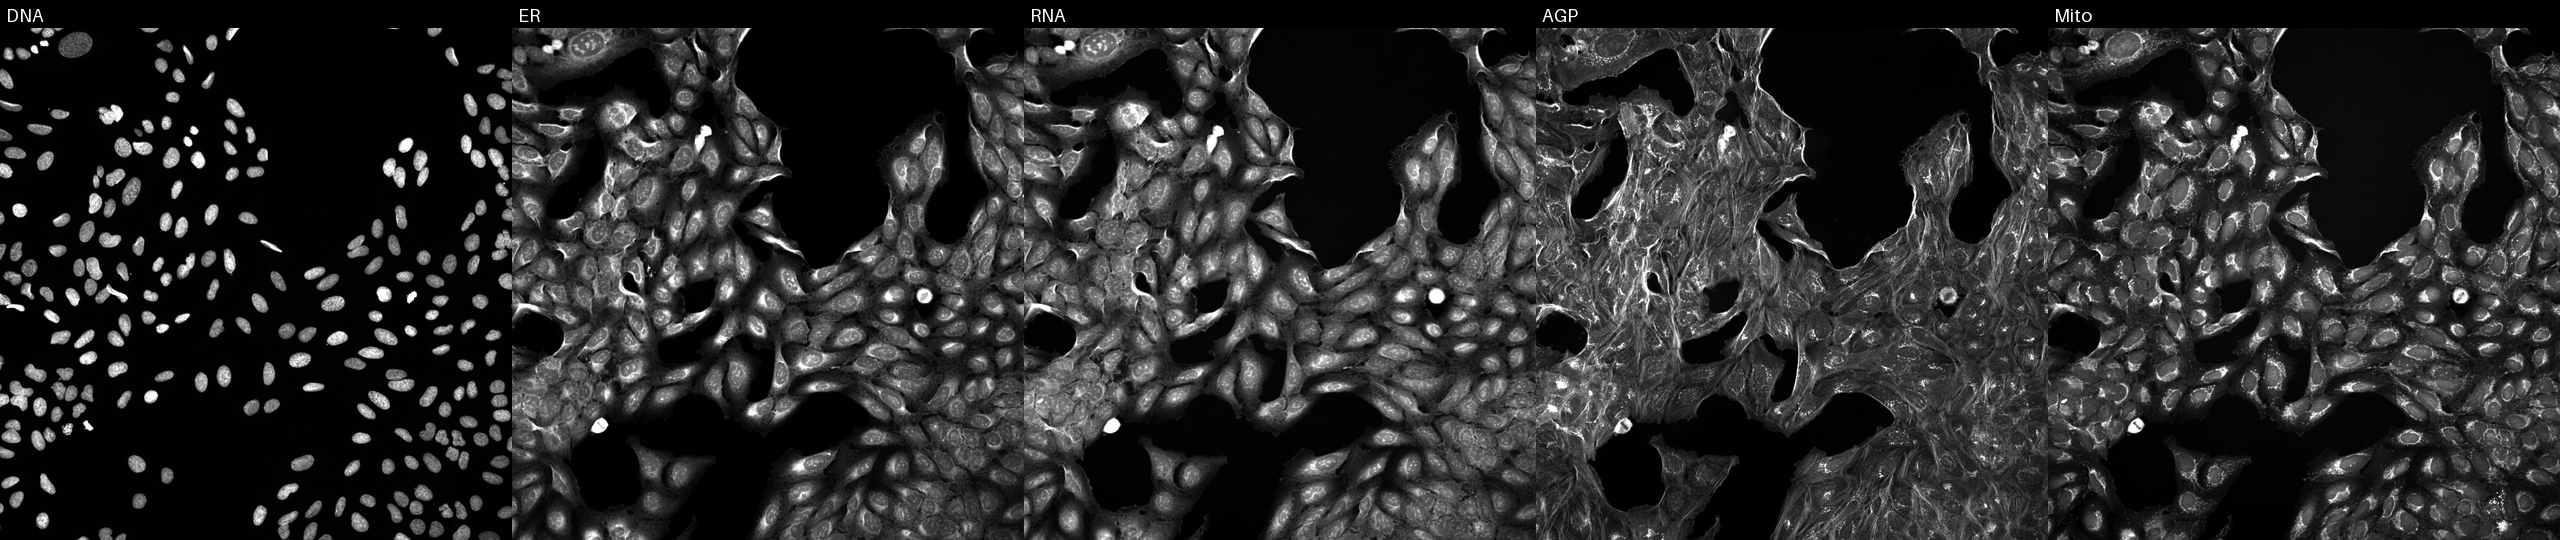
Five-channel Cell Painting image of U2OS cells treated with a small-molecule compound (InChIKey CUIHSIWYWATEQL-UHFFFAOYSA-N). Channels (left→right): Hoechst 33342, concanavalin A, SYTO 14, phalloidin and WGA, MitoTracker.